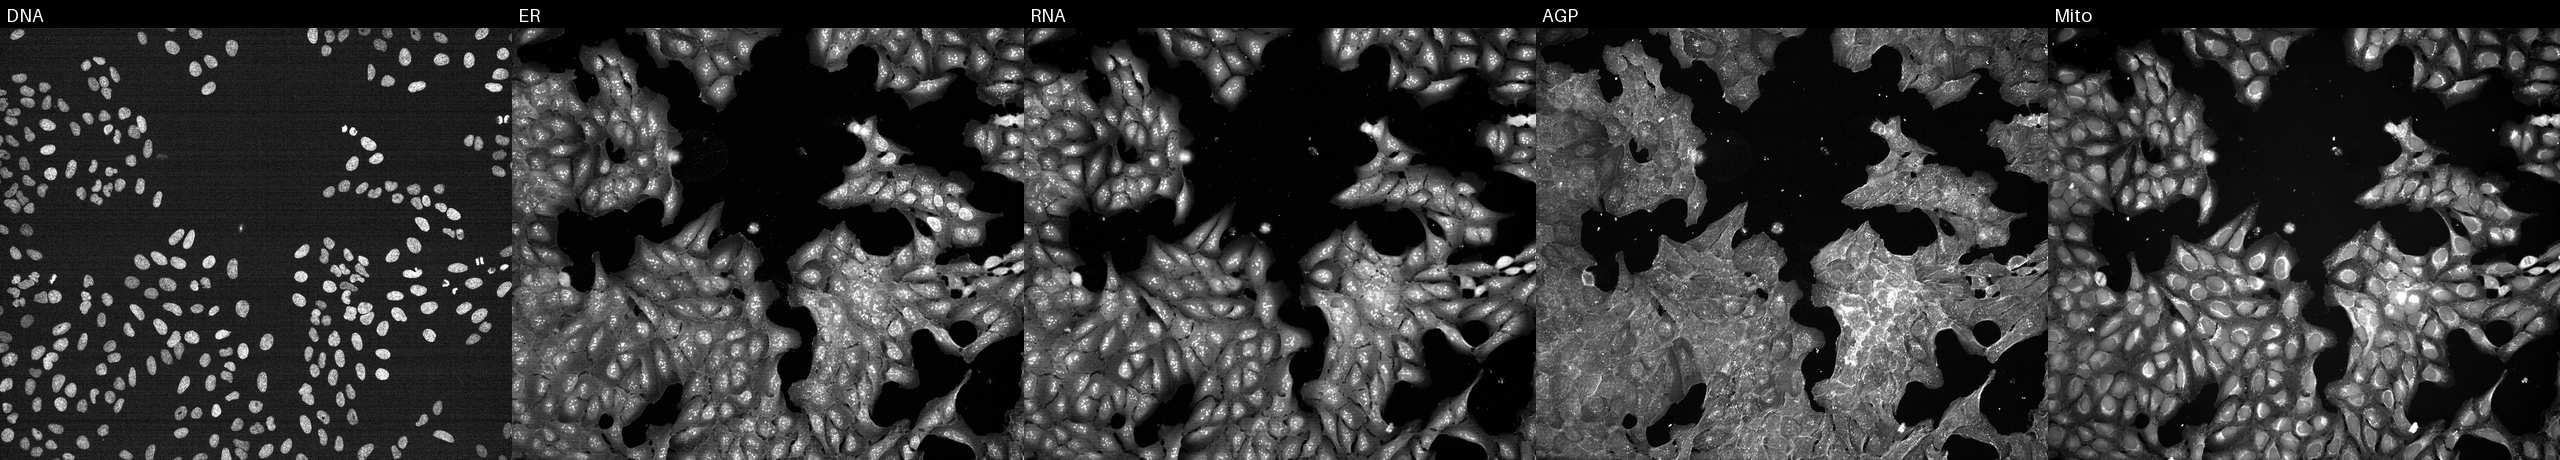
JUMP Cell Painting — TARGET2 plate. U2OS cells treated with a small-molecule compound (JUMP id JCP2022_056730). Channels (left→right): Hoechst 33342, concanavalin A, SYTO 14, phalloidin and WGA, MitoTracker.